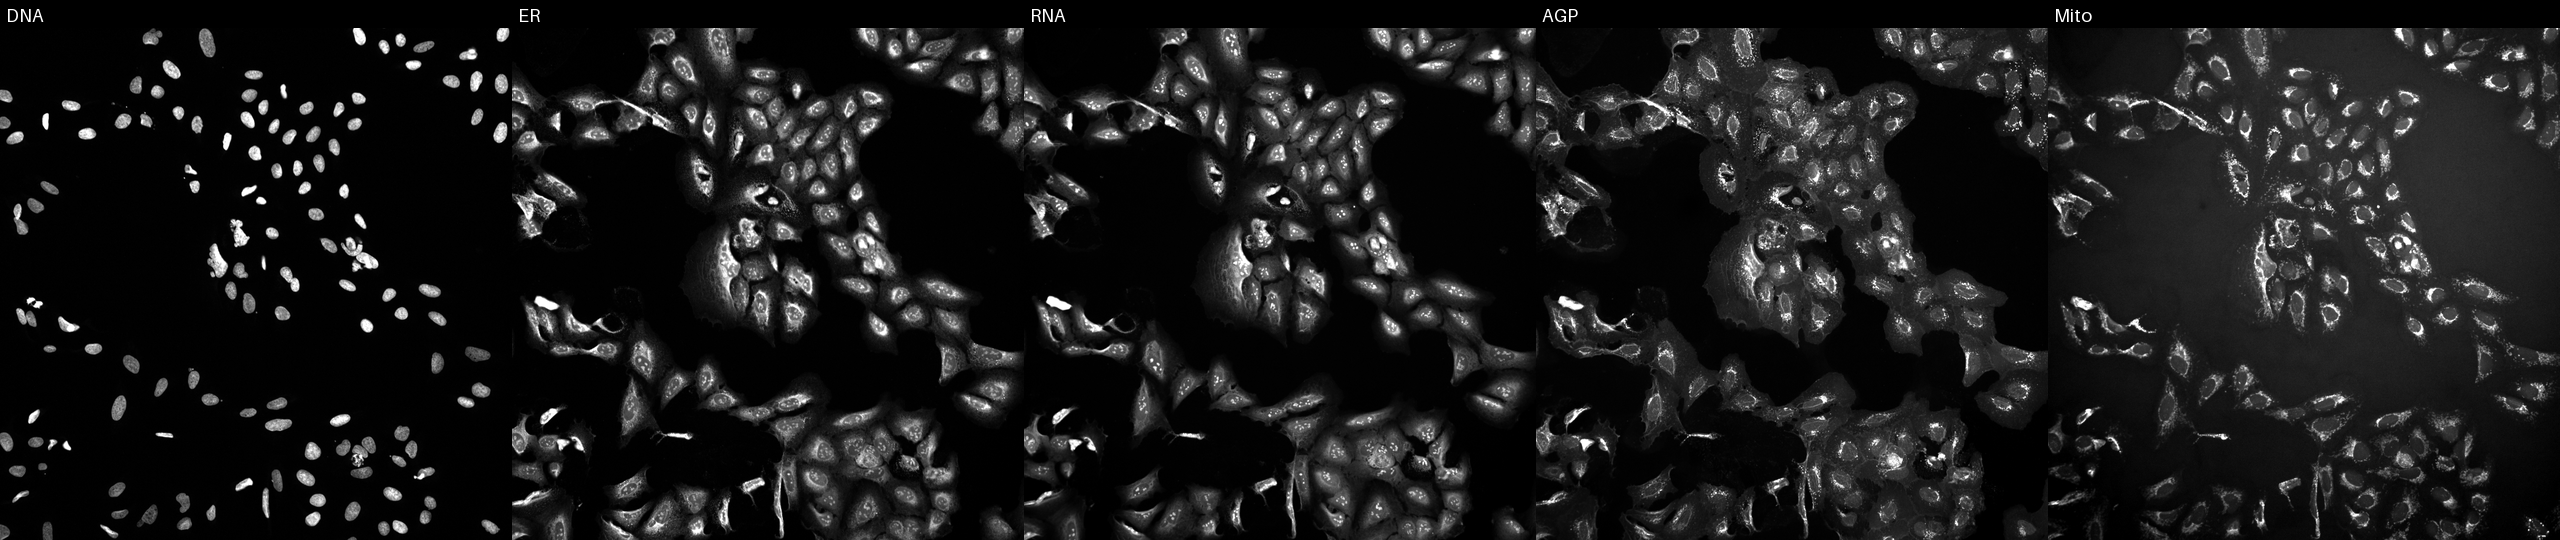
U2OS cells, Cell Painting assay, perturbed with a small-molecule compound (InChIKey MAKMQGKJURAJEN-UHFFFAOYSA-N) [SMILES: O=C(NCCCN1CCC2(CC1)OCc1ccccc12)C1CCCN1Cc1ccccc1] (JUMP id JCP2022_052870). Panels show, left to right, DNA (nuclei); ER (endoplasmic reticulum); RNA (nucleoli and cytoplasmic RNA); AGP (actin cytoskeleton, Golgi, and plasma membrane); Mito (mitochondria). Each panel is percentile-stretched 16-bit fluorescence. Source 10, plate Dest210803-153958, well G02.